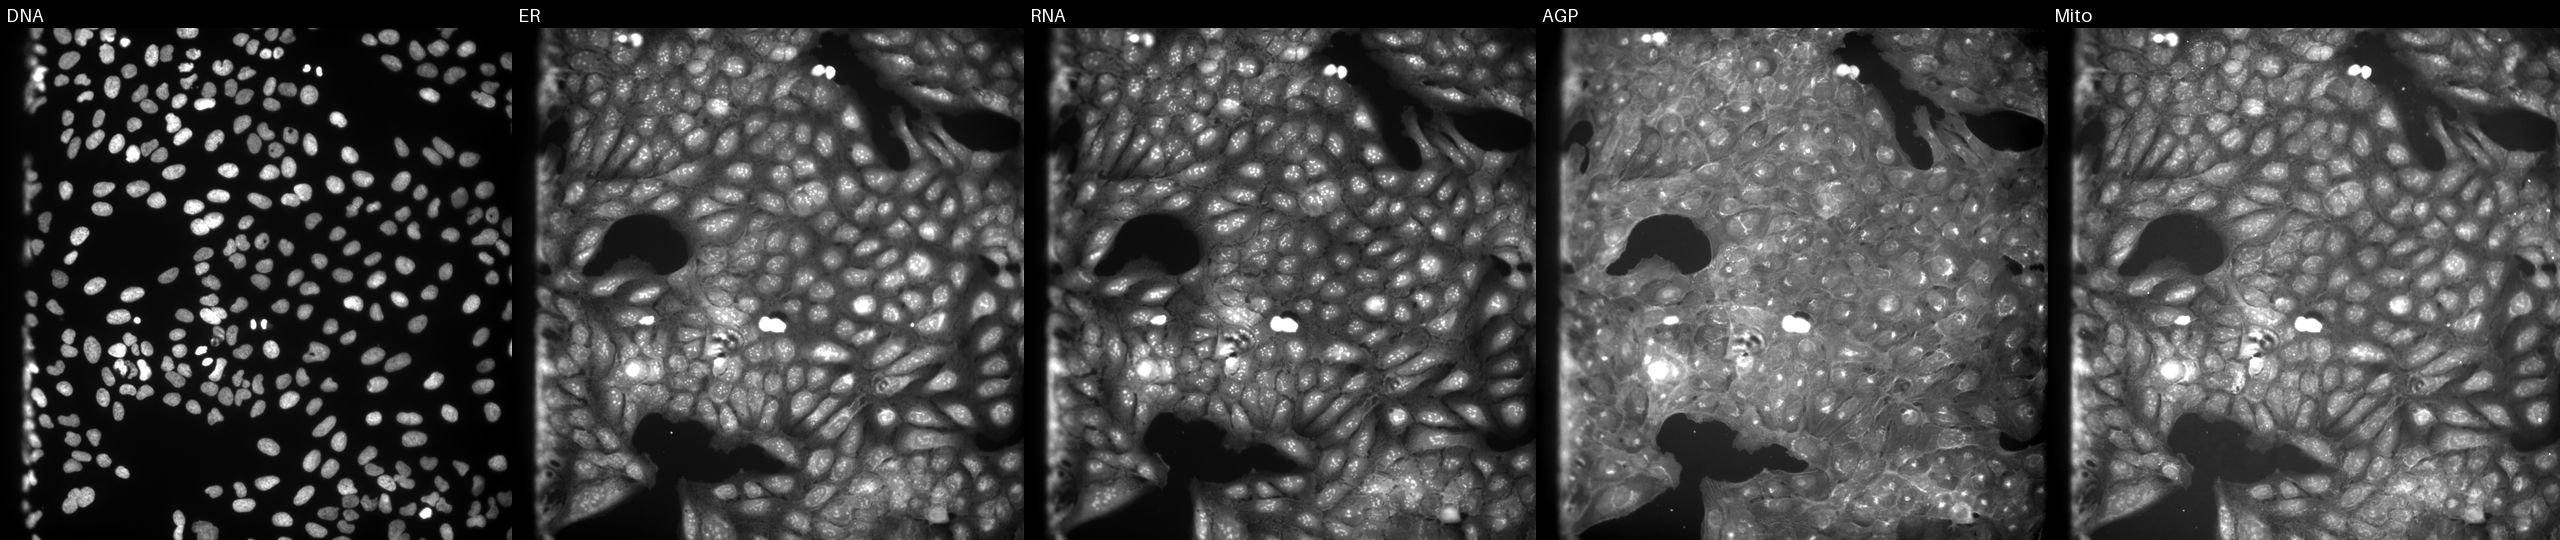
U2OS cells, Cell Painting assay, exposed to a small-molecule compound [SMILES: Cc1c(N2C(=O)CSC2c2ccc([N+](=O)[O-])cc2)c(=O)n(-c2ccccc2)n1C] (JUMP id JCP2022_077933). Channels (left→right): DNA, ER, RNA, AGP, and Mito. Each panel is percentile-stretched 16-bit fluorescence.